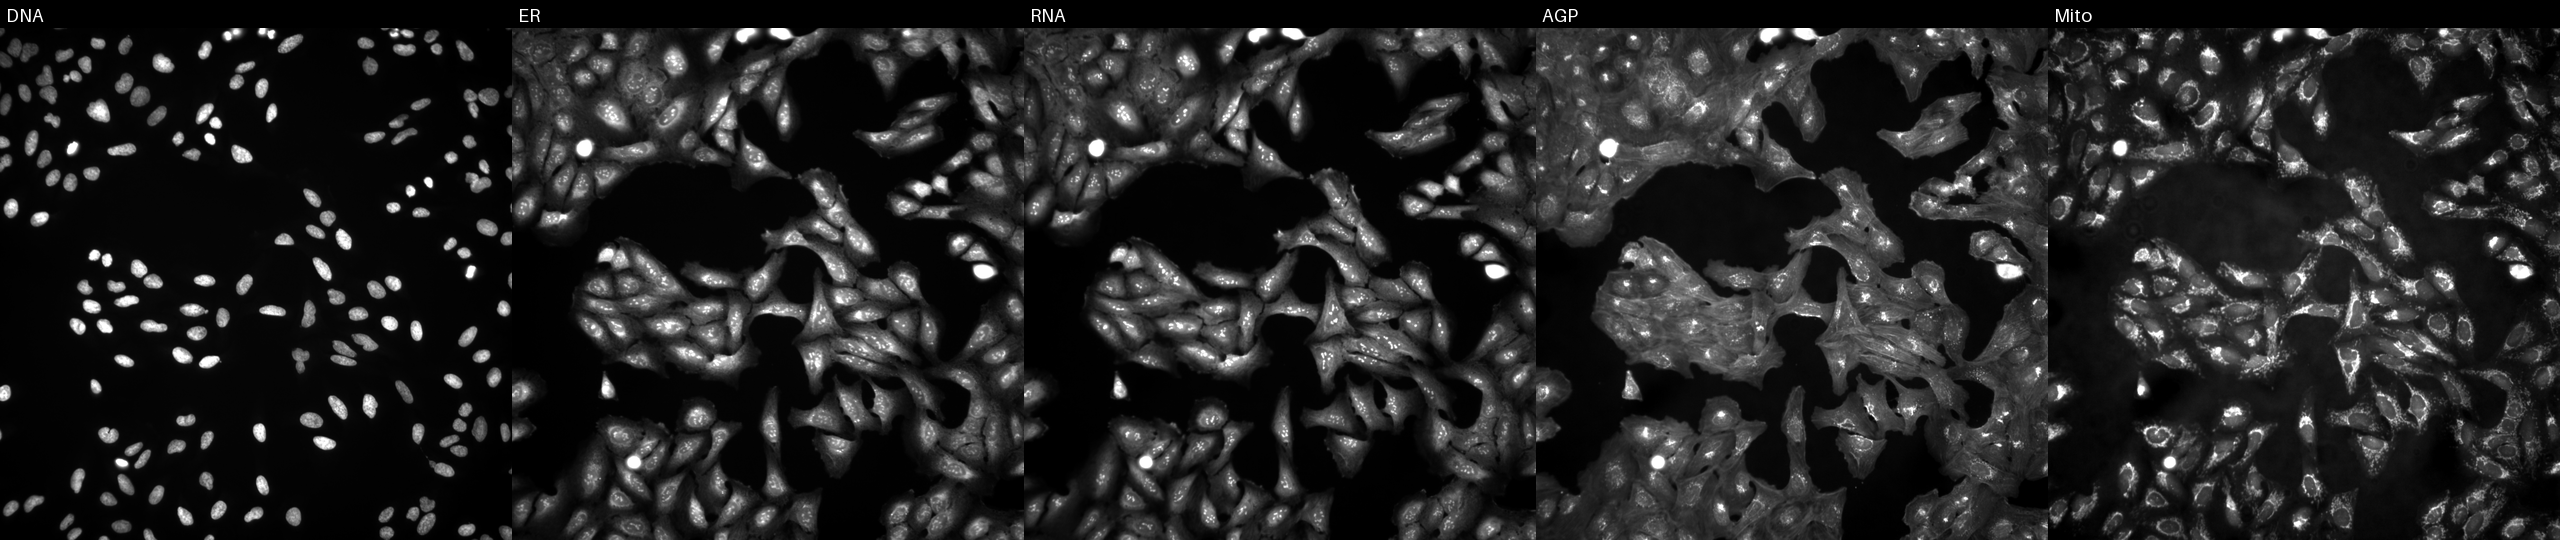
JUMP Cell Painting — ORF plate. U2OS cells untreated (empty-well control) (JUMP id JCP2022_999999). Panels show, left to right, DNA (nuclei); ER (endoplasmic reticulum); RNA (nucleoli and cytoplasmic RNA); AGP (actin cytoskeleton, Golgi, and plasma membrane); Mito (mitochondria).